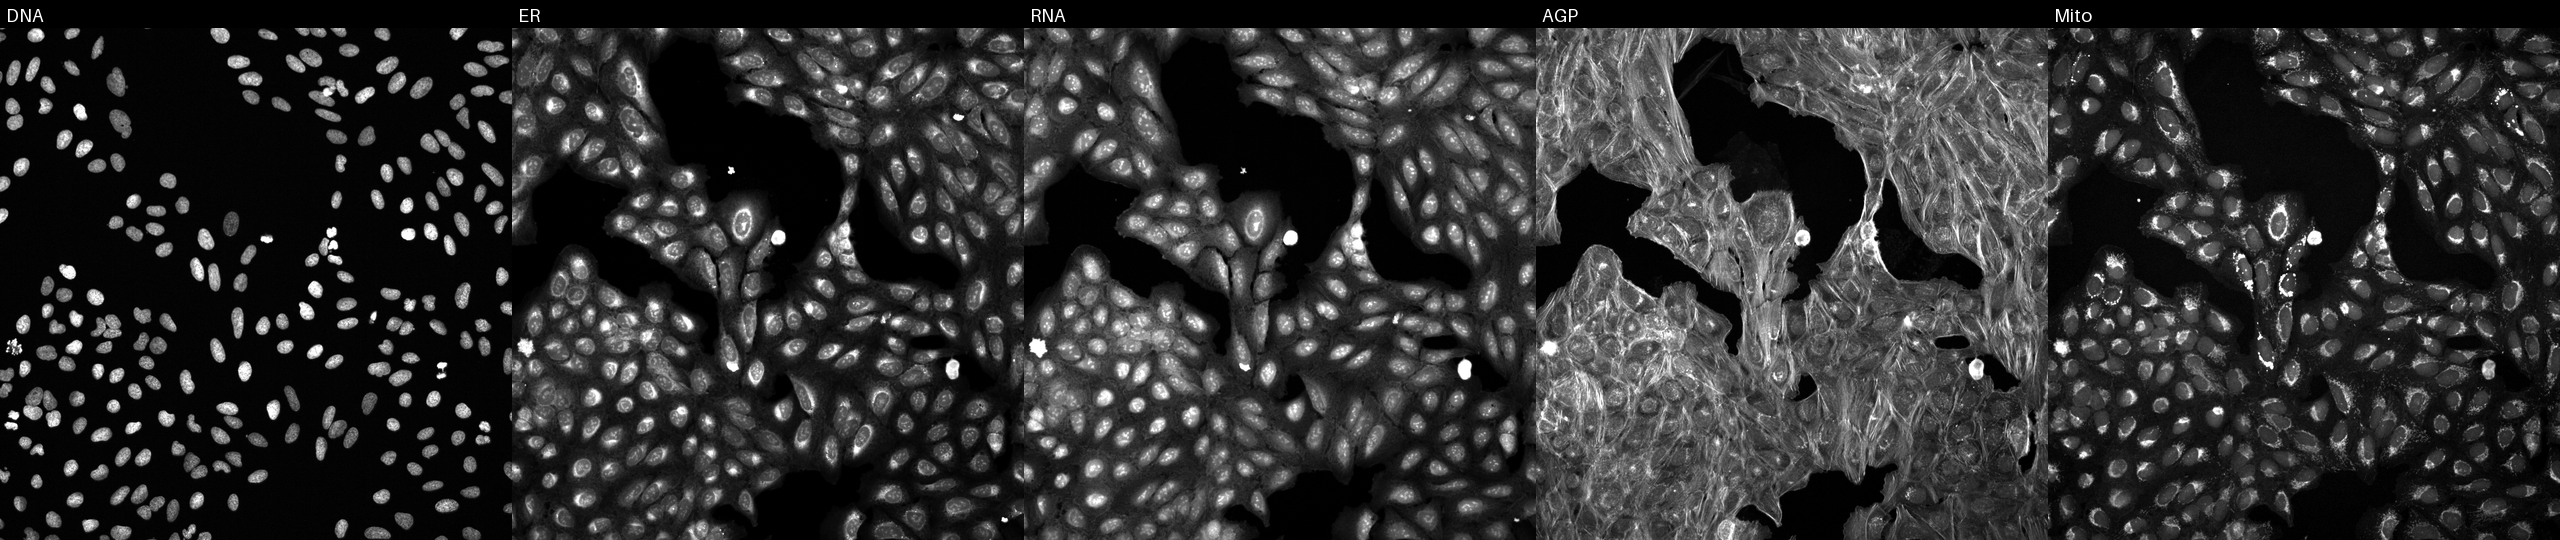
Five-channel Cell Painting image of U2OS cells perturbed with a small-molecule compound (InChIKey ITNMWGRANOGHEK-UHFFFAOYSA-N) (JUMP id JCP2022_037316). Channels (left→right): DNA (nuclei); ER (endoplasmic reticulum); RNA (nucleoli and cytoplasmic RNA); AGP (actin cytoskeleton, Golgi, and plasma membrane); Mito (mitochondria).